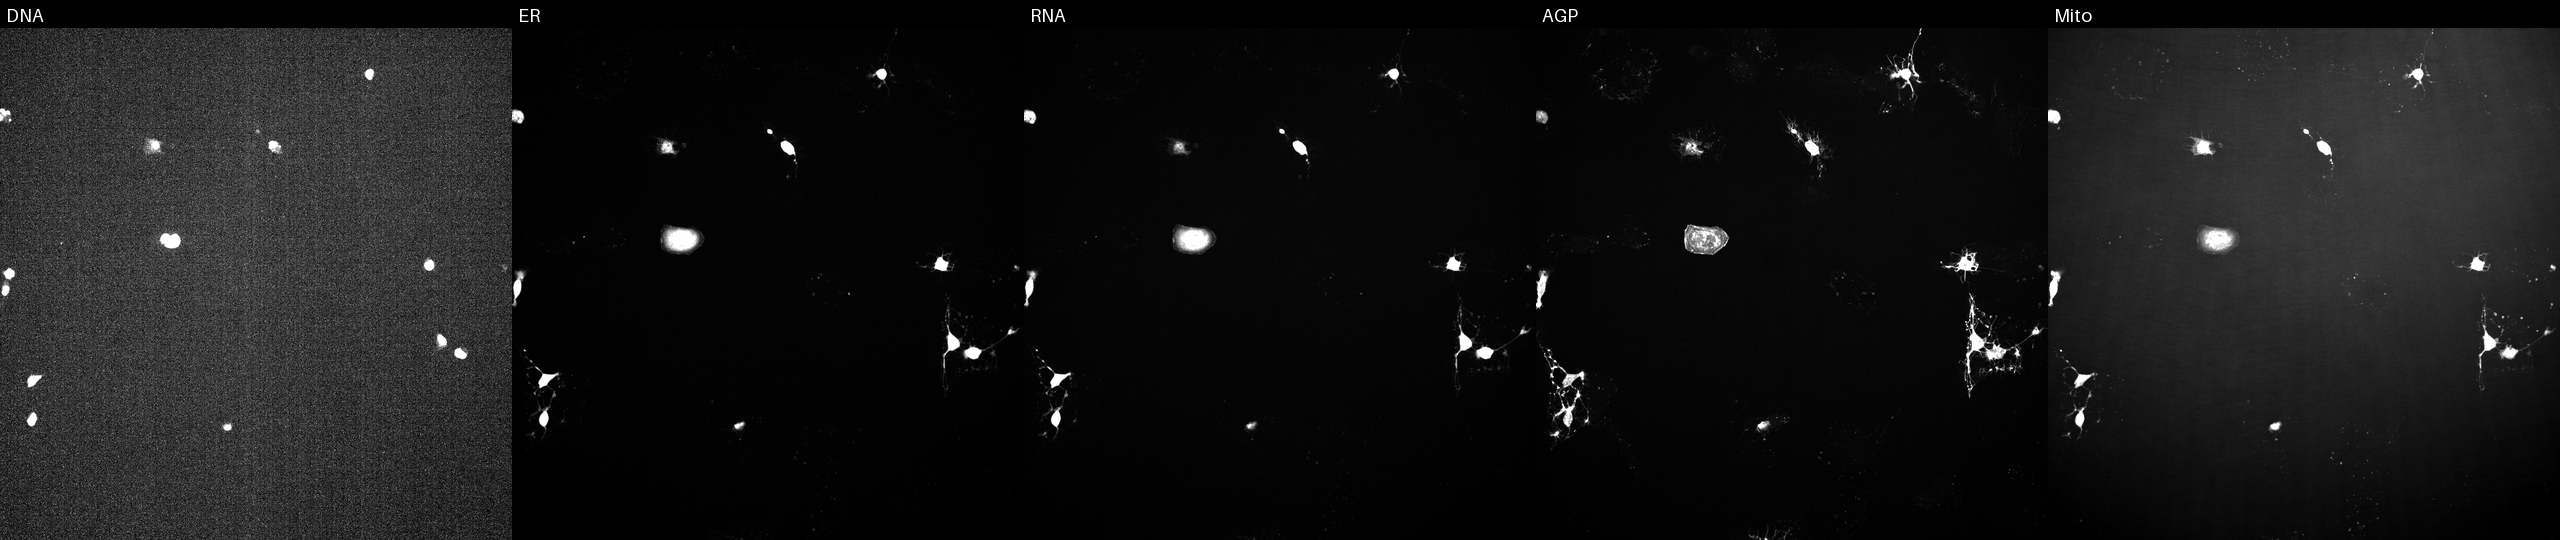
The five panels, left to right, show DNA (nuclei); ER (endoplasmic reticulum); RNA (nucleoli and cytoplasmic RNA); AGP (actin cytoskeleton, Golgi, and plasma membrane); Mito (mitochondria). U2OS osteosarcoma cells treated with a small-molecule compound. Cell Painting assay, JUMP-CP dataset.